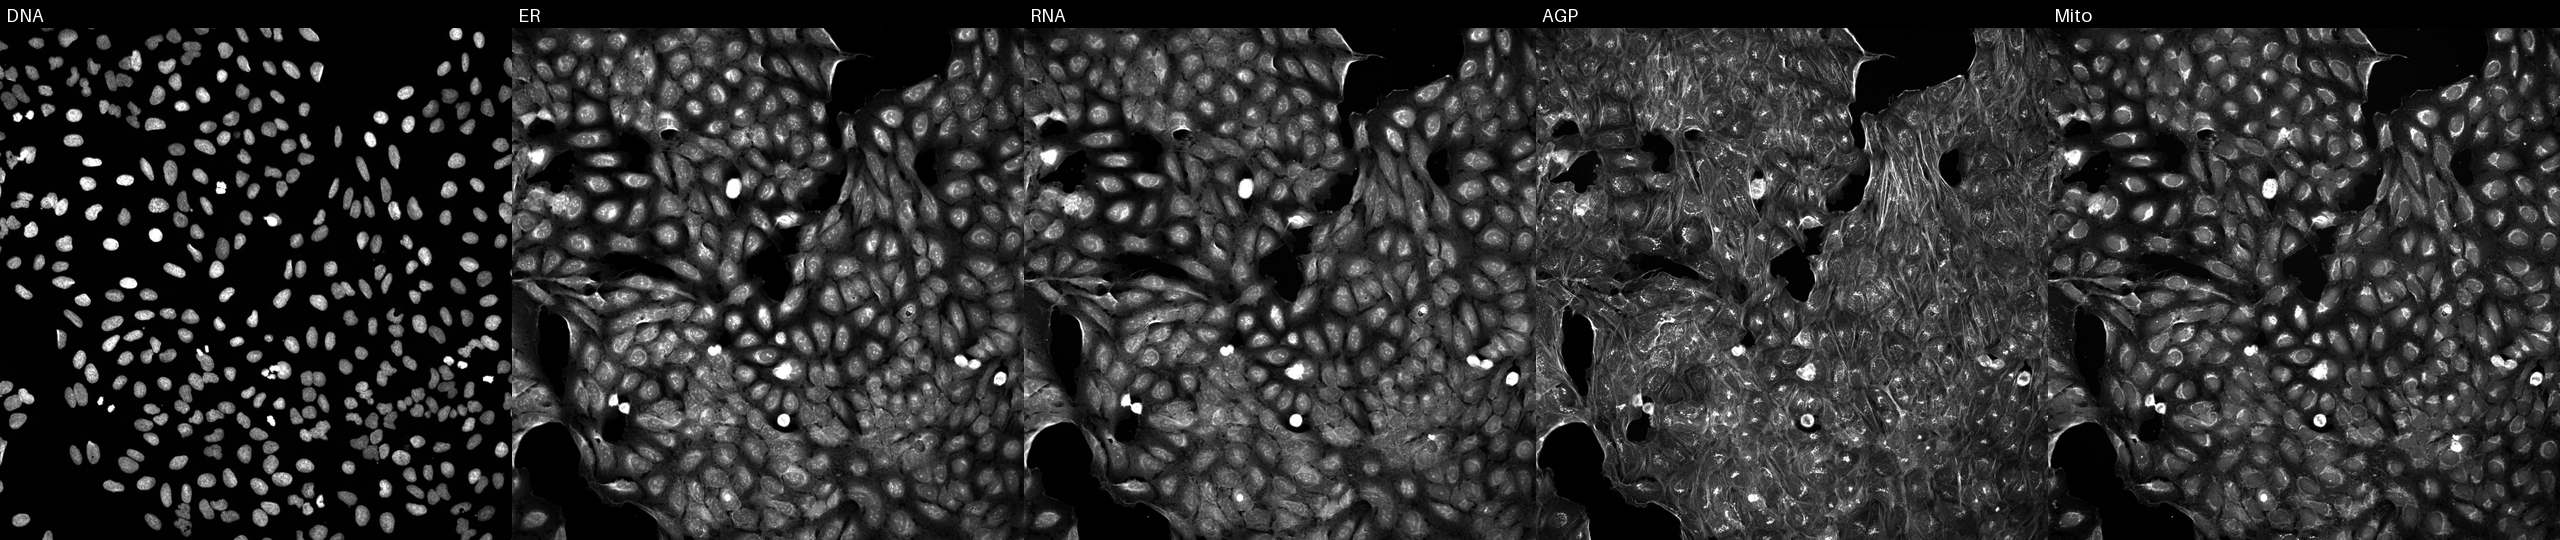
JUMP Cell Painting — COMPOUND plate. U2OS cells perturbed with a small-molecule compound (InChIKey AAJMXJOUIIWZOK-UHFFFAOYSA-N). The five panels, left to right, show Hoechst 33342, concanavalin A, SYTO 14, phalloidin and WGA, MitoTracker. Source 5, plate APTJUM105, well K04.